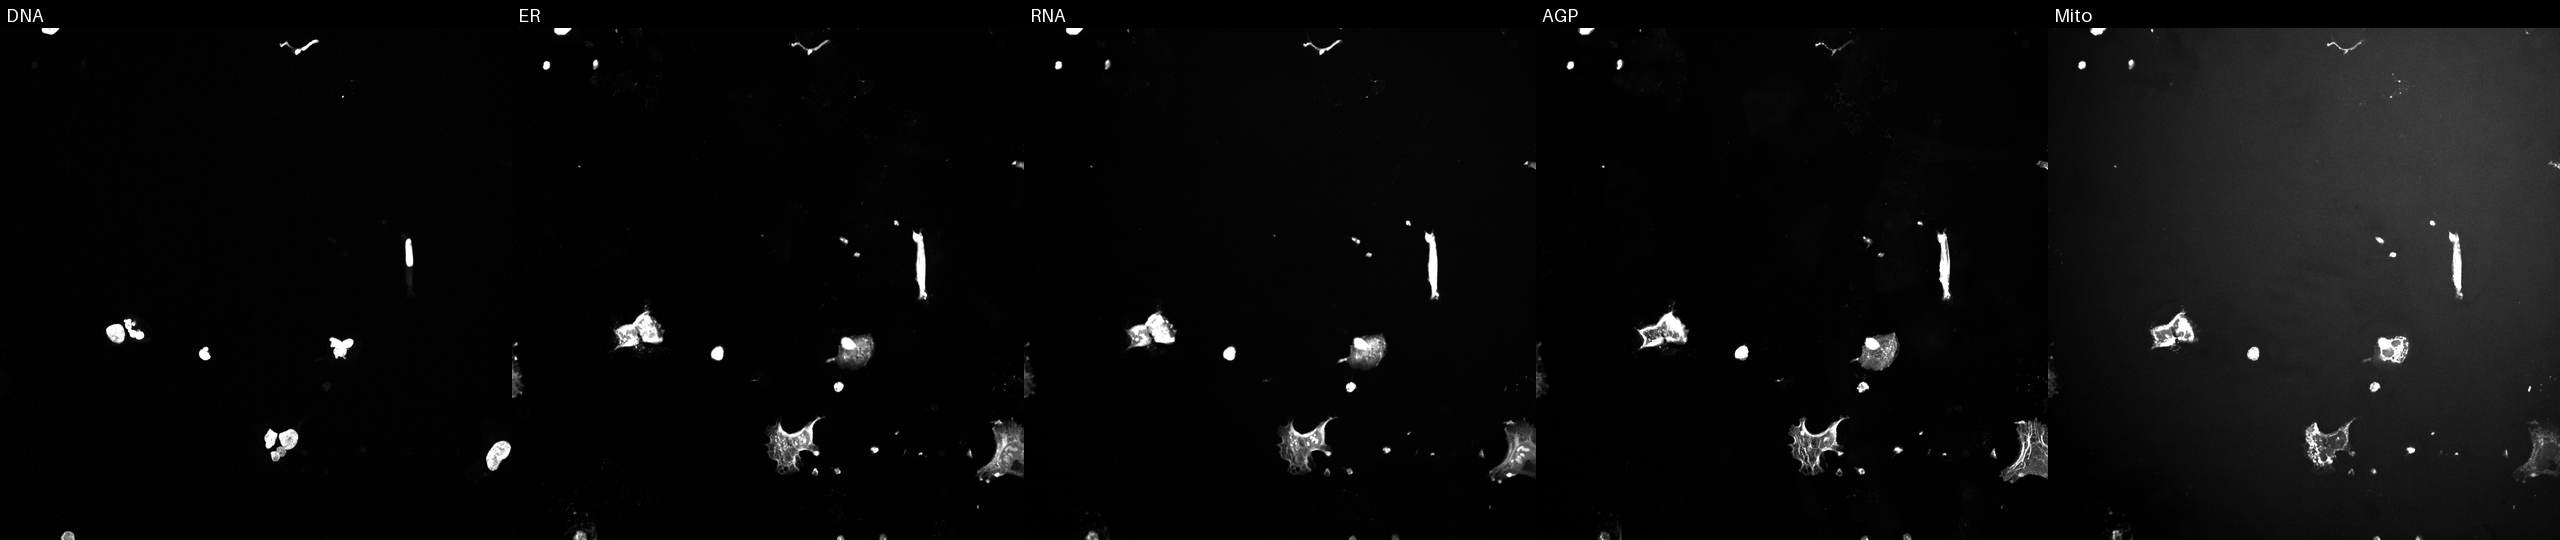
JUMP Cell Painting — TARGET2 plate. U2OS cells exposed to a small-molecule compound (InChIKey IAKHMKGGTNLKSZ-UHFFFAOYSA-N) [SMILES: COc1cc2c(c(OC)c1OC)-c1ccc(OC)c(=O)cc1C(NC(C)=O)CC2] (JUMP id JCP2022_033814). Panels show, left to right, DNA, ER, RNA, AGP, and Mito. Source 10, plate Dest210726-160150, well F19.